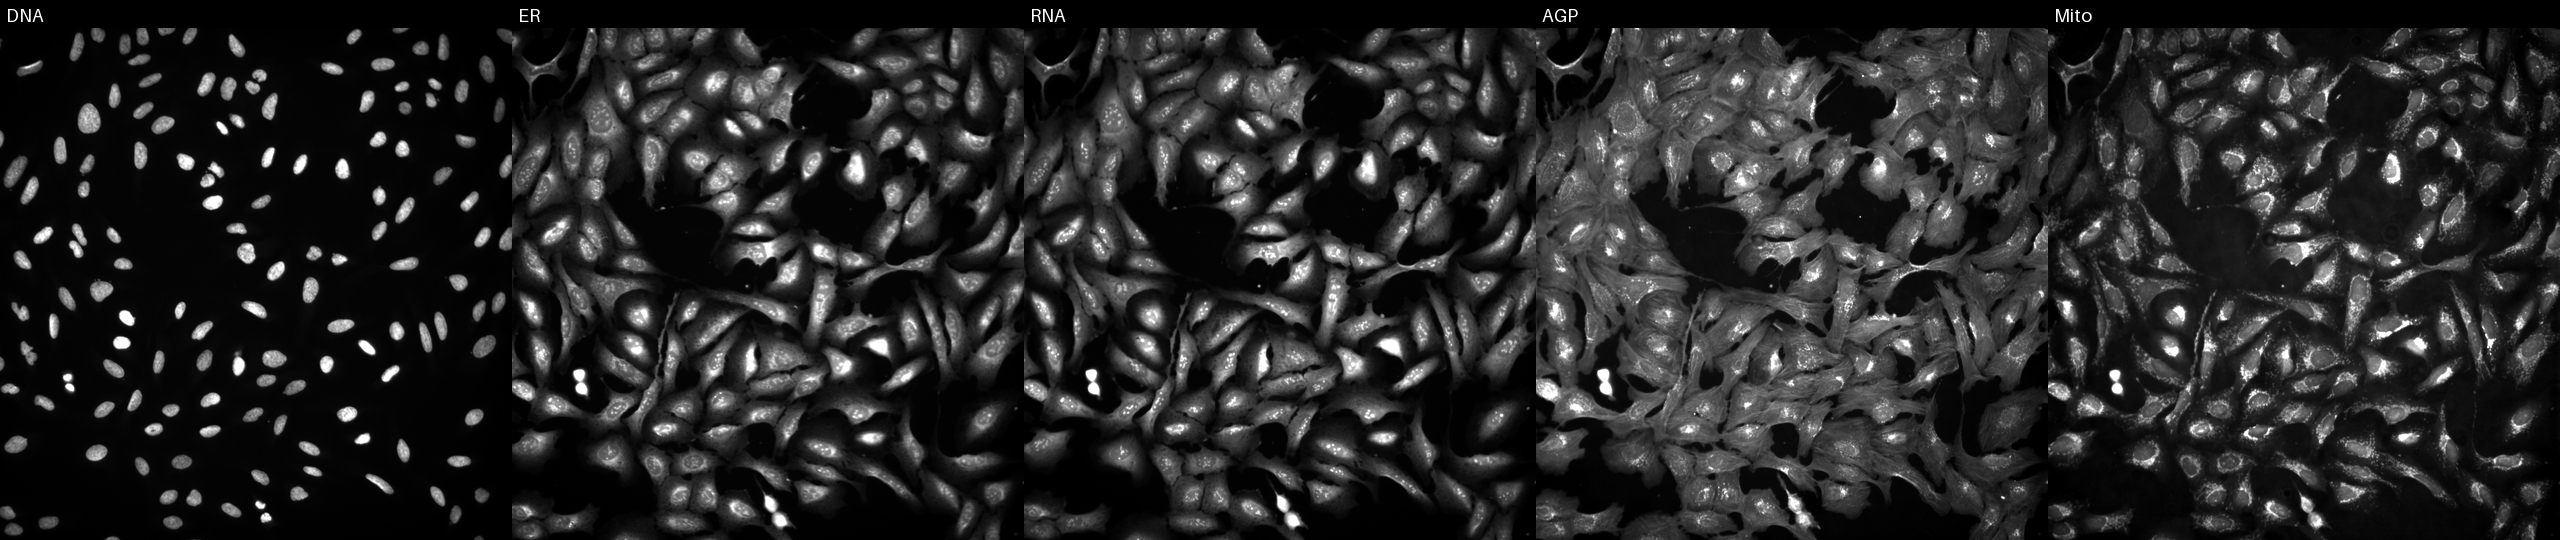
U2OS cells, Cell Painting assay, overexpressing EPHB3 via ORF transduction. From left to right: DNA, ER, RNA, AGP, and Mito. Each panel is percentile-stretched 16-bit fluorescence.